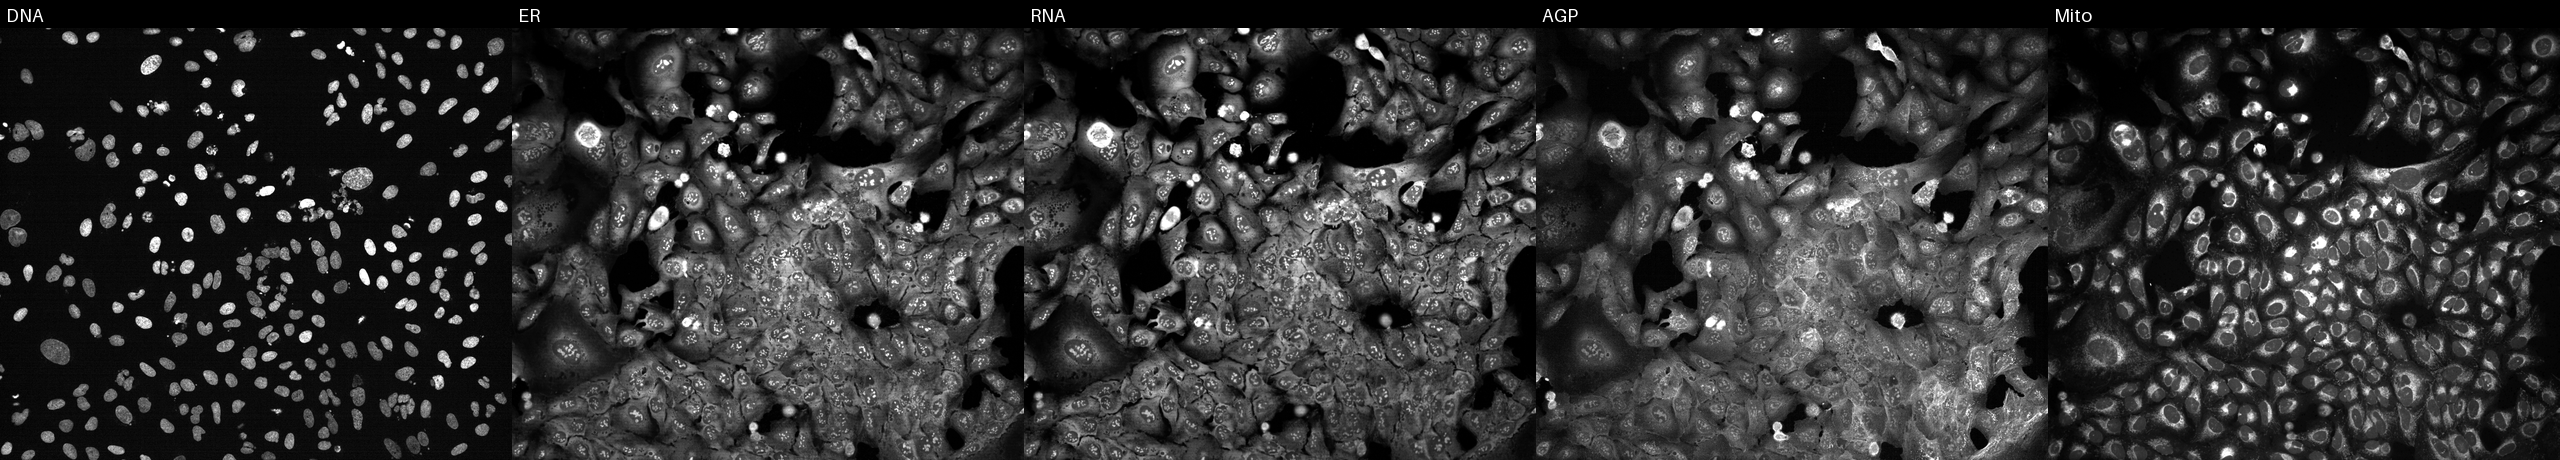
This image strip shows the five Cell Painting channels for a single field of U2OS cells following CRISPR knockout of SLC22A25 (JUMP id JCP2022_806423). Panels show, left to right, DNA (nuclei); ER (endoplasmic reticulum); RNA (nucleoli and cytoplasmic RNA); AGP (actin cytoskeleton, Golgi, and plasma membrane); Mito (mitochondria). Source 13, plate CP-CC9-R4-04, well N14.